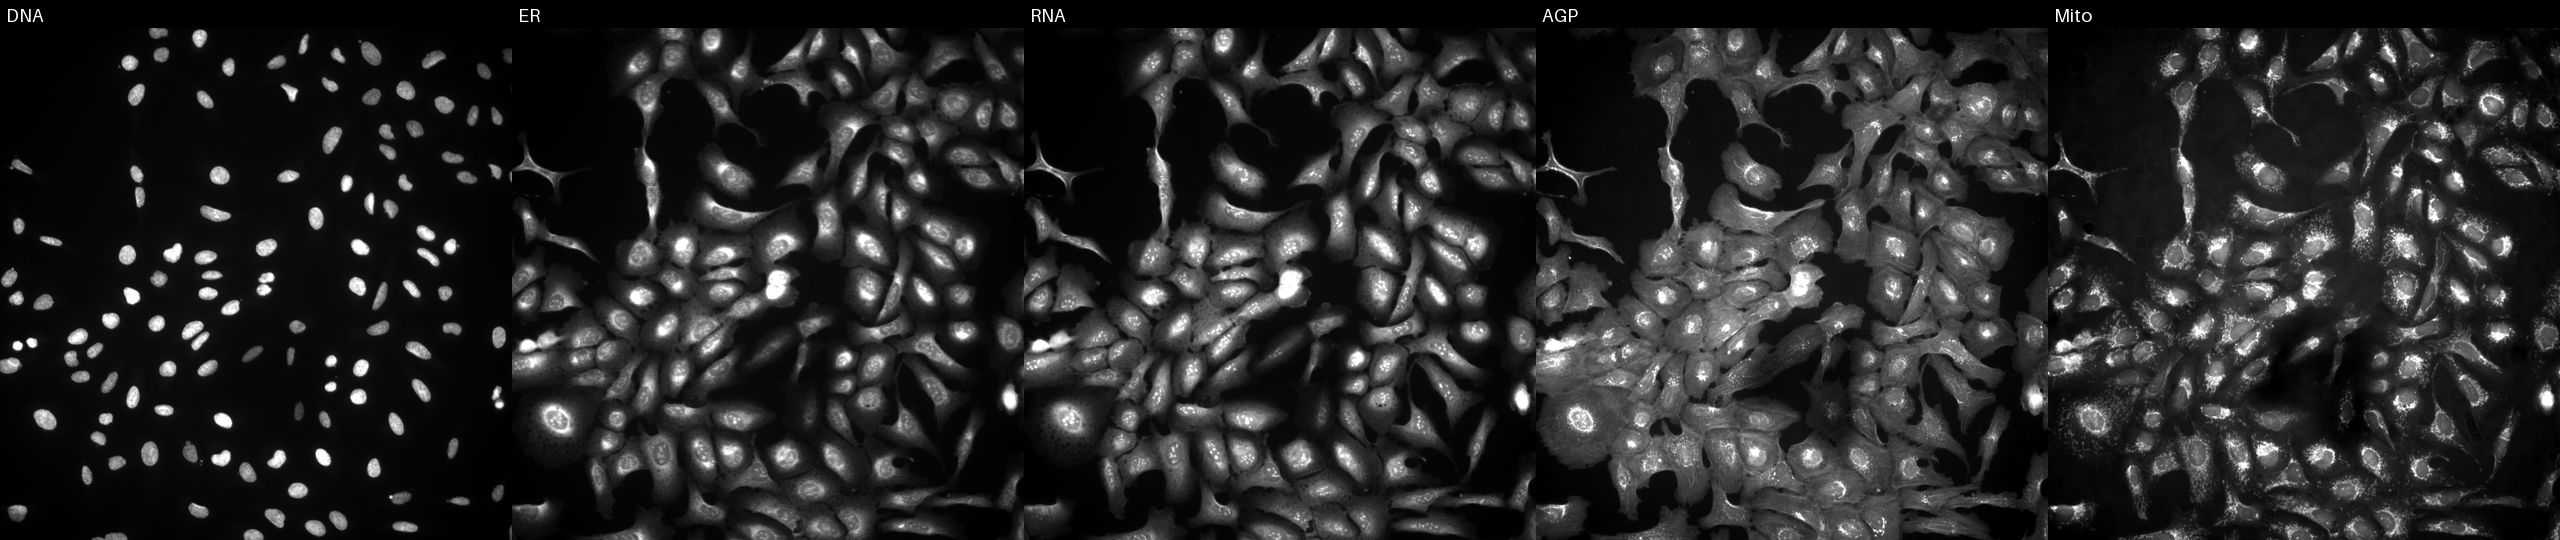
Channels (left→right): DNA, ER, RNA, AGP, and Mito. U2OS osteosarcoma cells expressing LacZ (ORF negative control) (JUMP id JCP2022_915131). Cell Painting assay, JUMP-CP dataset.